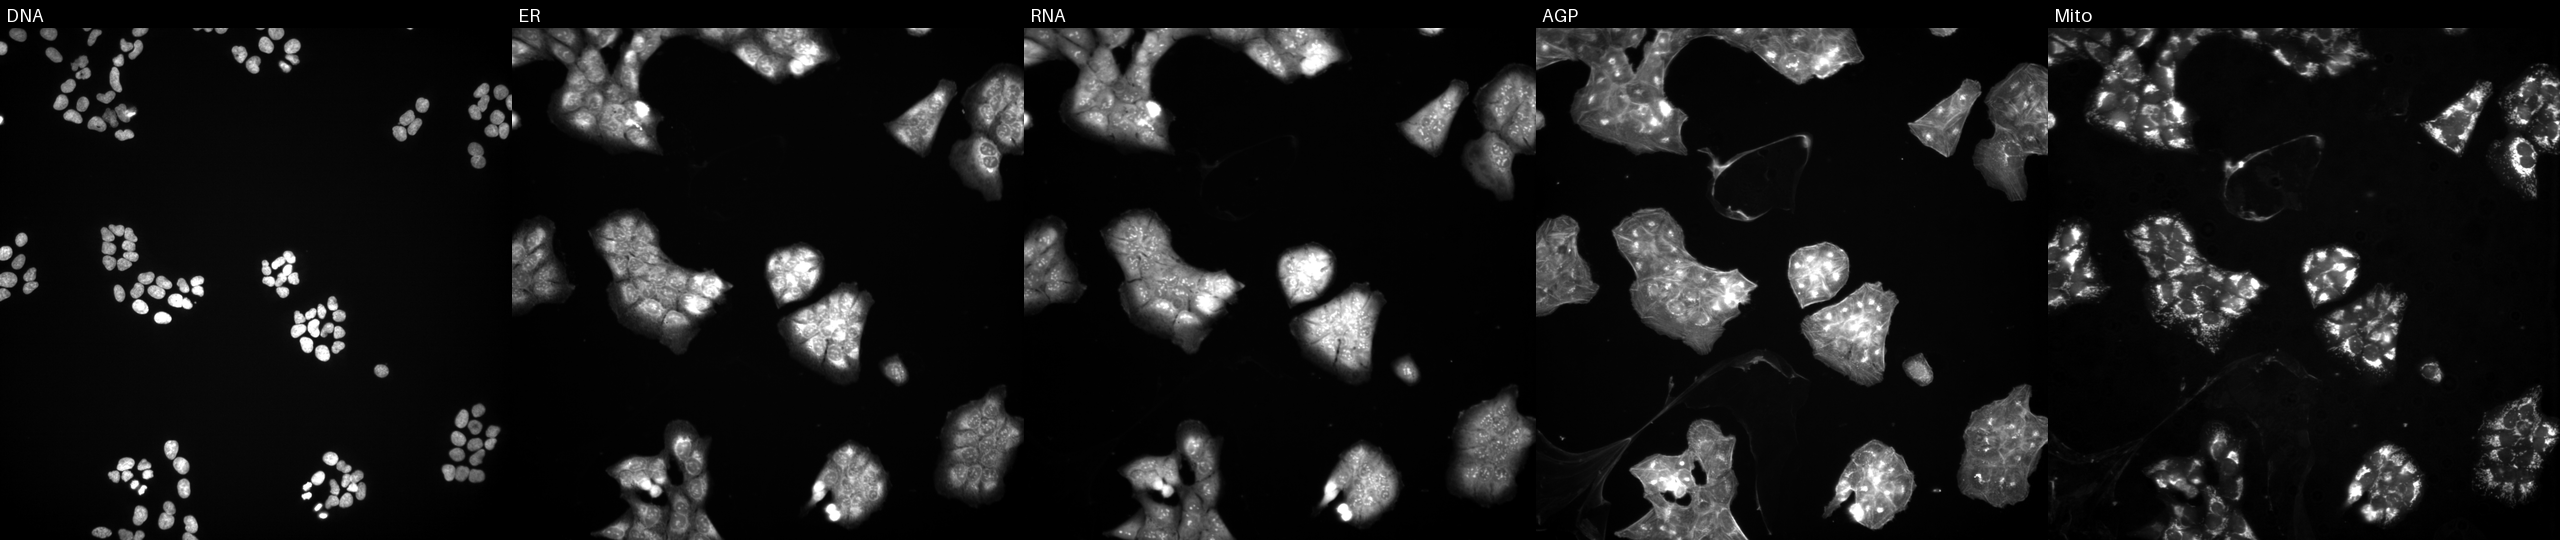
This image strip shows the five Cell Painting channels for a single field of U2OS cells perturbed with a small-molecule compound (JUMP id JCP2022_115963). Panels show, left to right, DNA, ER, RNA, AGP, and Mito.